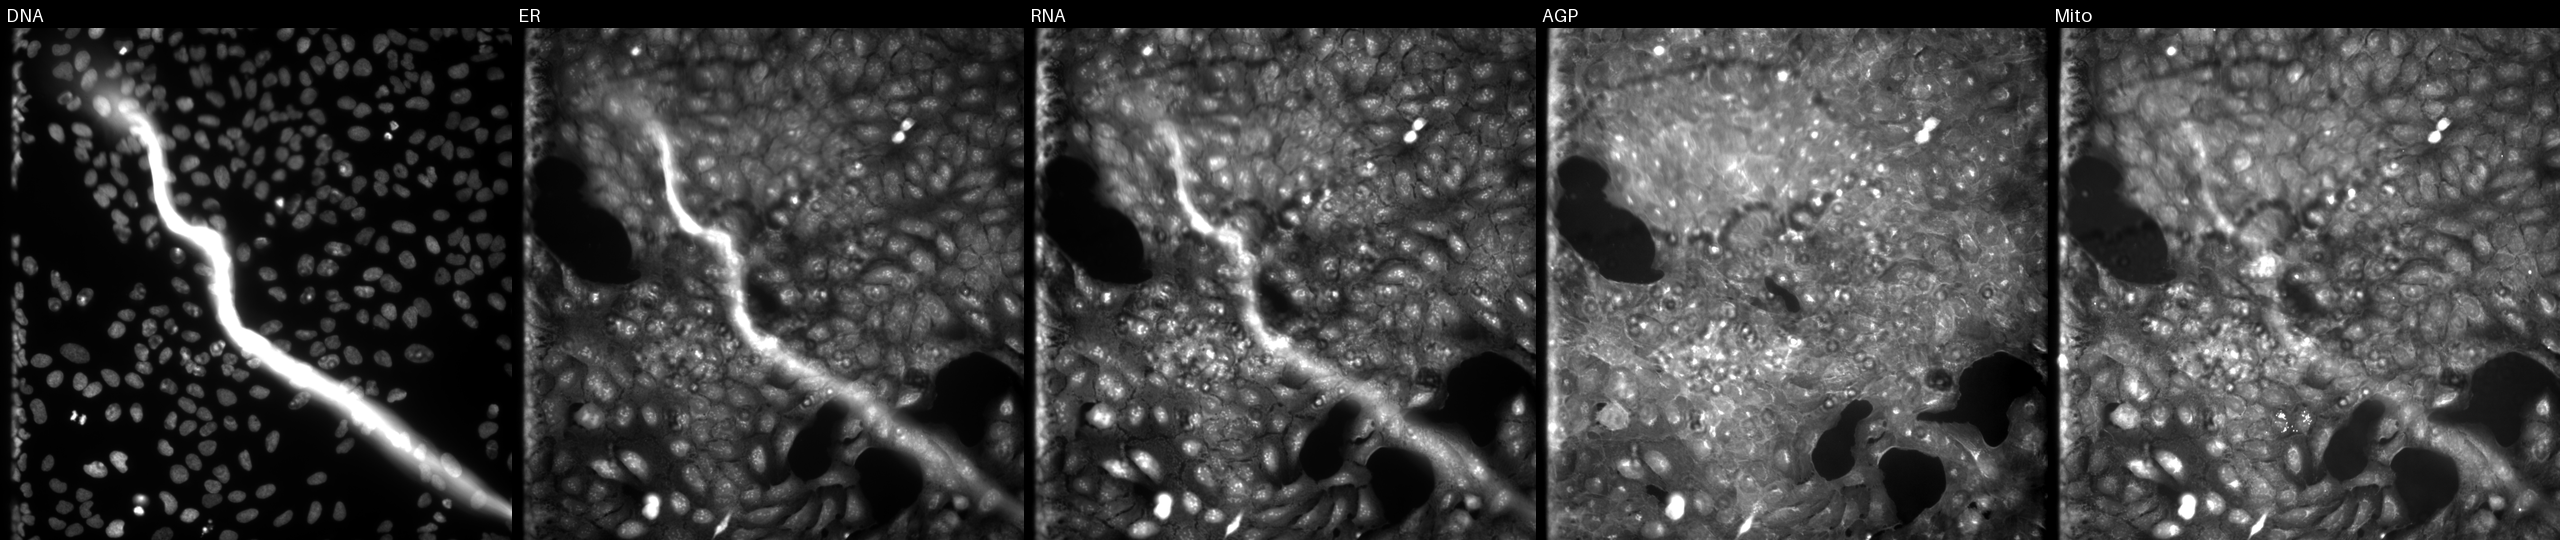
JUMP Cell Painting — COMPOUND plate. U2OS cells perturbed with a small-molecule compound (InChIKey TYTVTERYHVBMPC-UHFFFAOYSA-N) [SMILES: O=C(CN(Cc1ccc(Br)cc1)S(=O)(=O)c1ccccc1)NCc1cccnc1] (JUMP id JCP2022_087616). Channels (left→right): Hoechst 33342, concanavalin A, SYTO 14, phalloidin and WGA, MitoTracker.